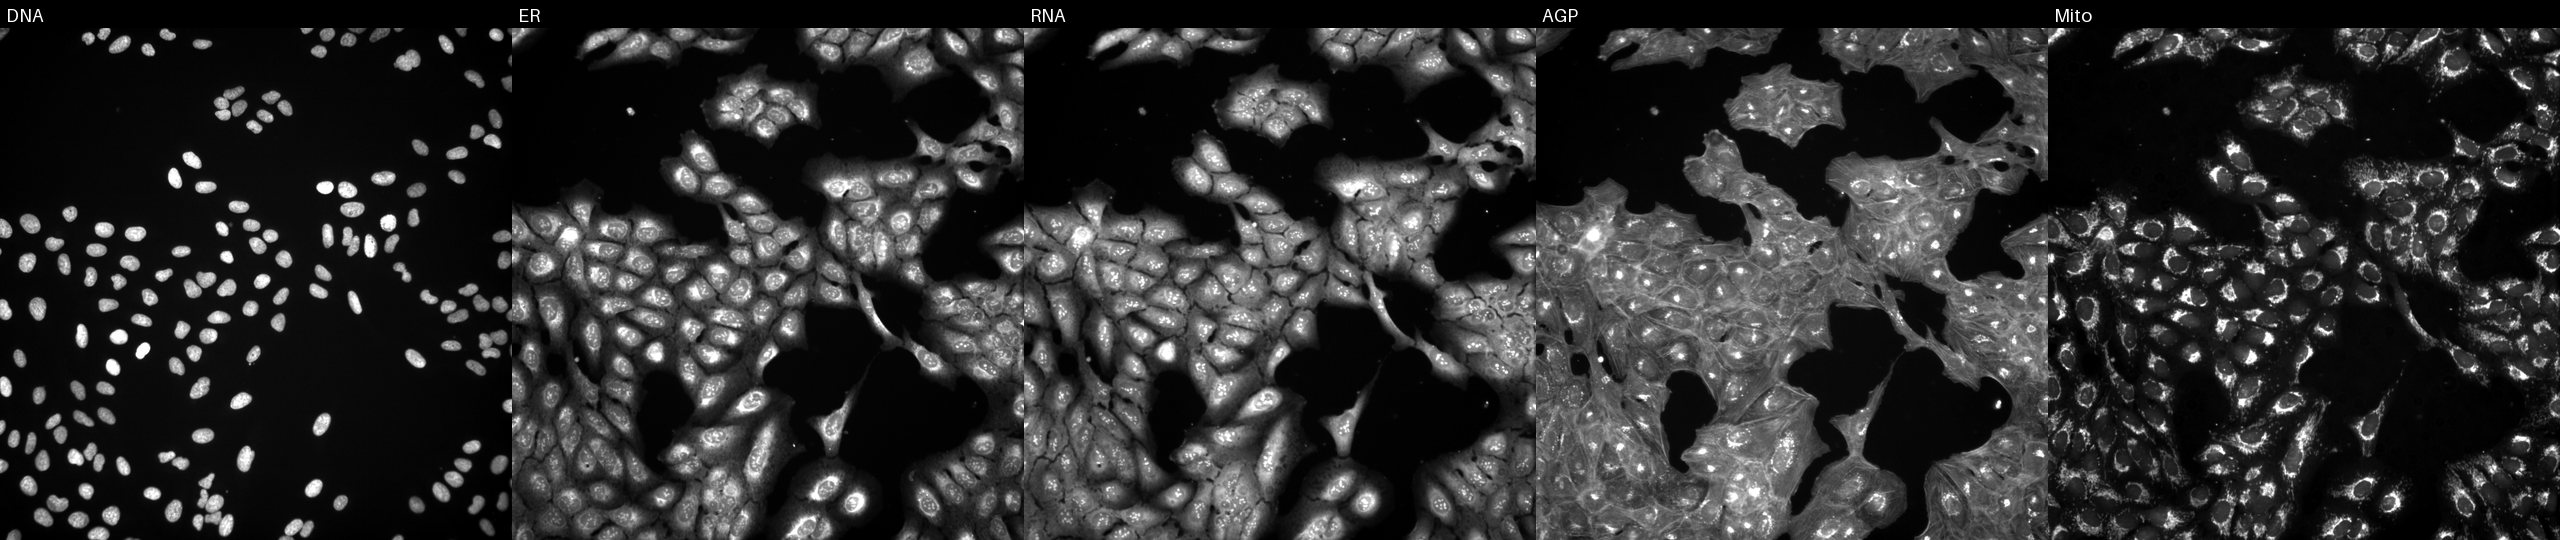
High-content fluorescence microscopy (Cell Painting). Cell line: U2OS. Perturbation: perturbed with a small-molecule compound (InChIKey GNQZONMACYWYCQ-UHFFFAOYSA-N) (JUMP id JCP2022_026632). Channels (left→right): DNA (nuclei); ER (endoplasmic reticulum); RNA (nucleoli and cytoplasmic RNA); AGP (actin cytoskeleton, Golgi, and plasma membrane); Mito (mitochondria).